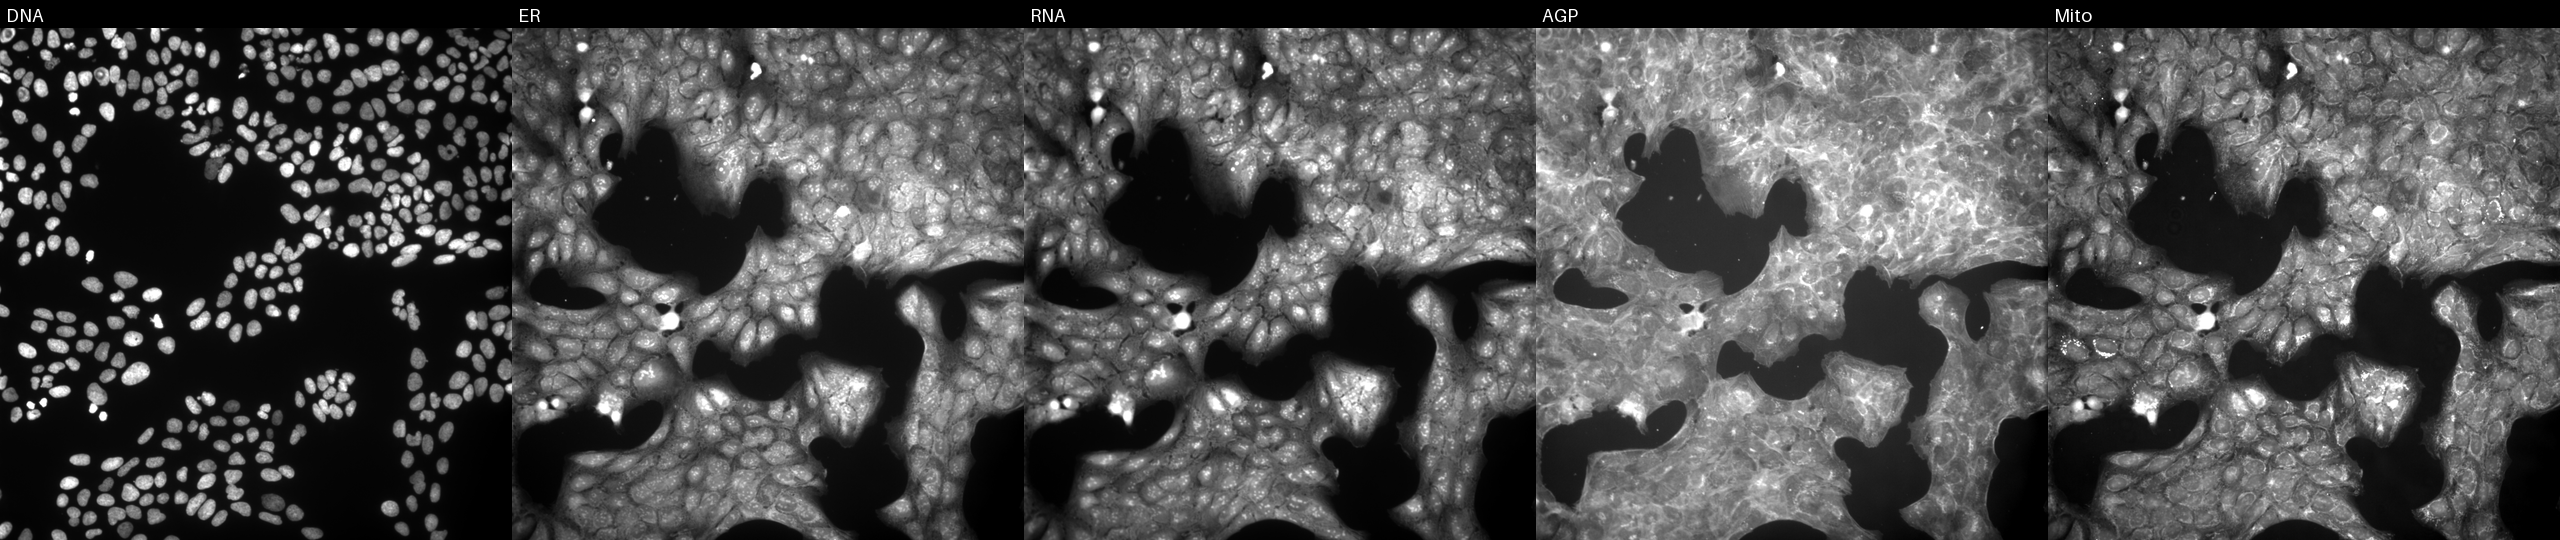
U2OS cells, Cell Painting assay, exposed to a small-molecule compound (InChIKey IBCXZJCWDGCXQT-UHFFFAOYSA-N). The five panels, left to right, show DNA (nuclei); ER (endoplasmic reticulum); RNA (nucleoli and cytoplasmic RNA); AGP (actin cytoskeleton, Golgi, and plasma membrane); Mito (mitochondria). Each panel is percentile-stretched 16-bit fluorescence.